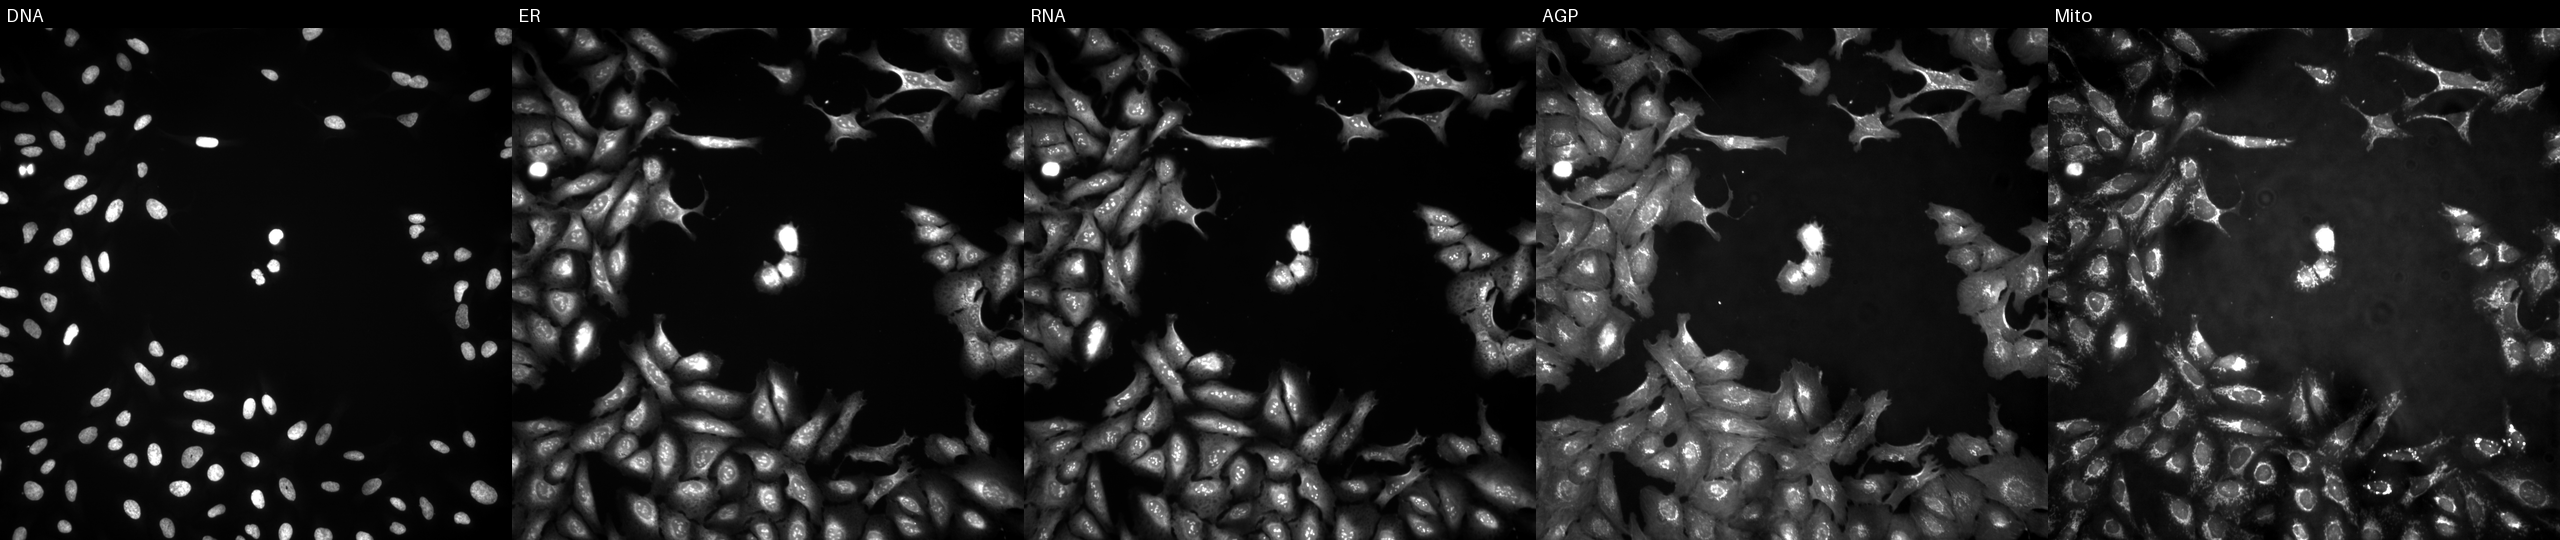
High-content fluorescence microscopy (Cell Painting). Cell line: U2OS. Perturbation: overexpressing HSD17B7 via ORF transduction. The five panels, left to right, show Hoechst 33342, concanavalin A, SYTO 14, phalloidin and WGA, MitoTracker. Source 4, plate BR00121543, well J07.